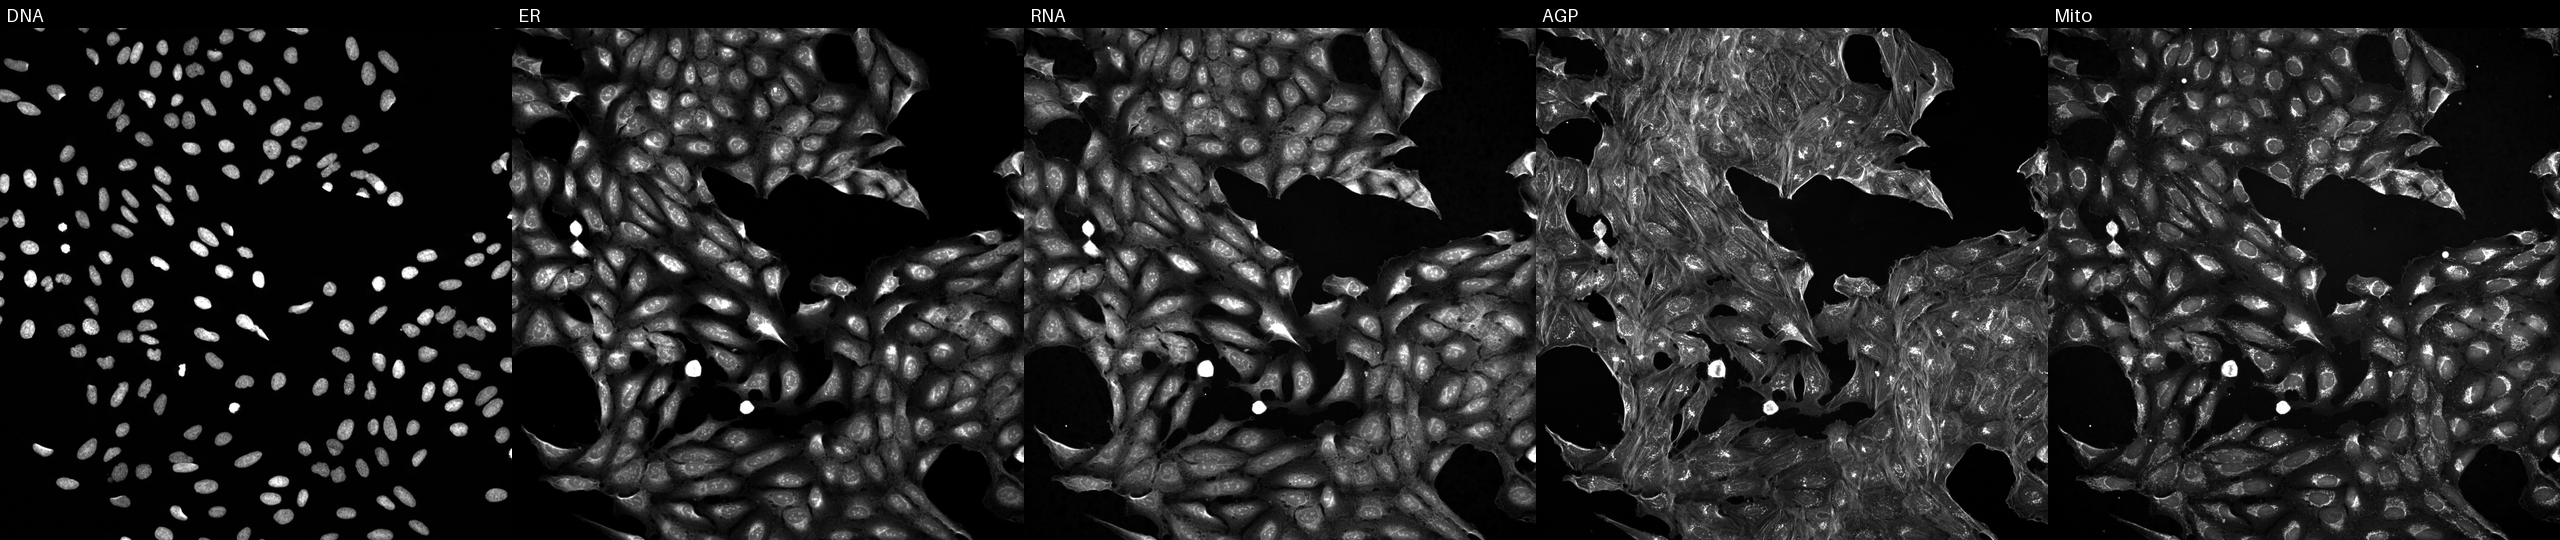
JUMP Cell Painting — TARGET2 plate. U2OS cells perturbed with a small-molecule compound (JUMP id JCP2022_068838). From left to right: DNA, ER, RNA, AGP, and Mito.